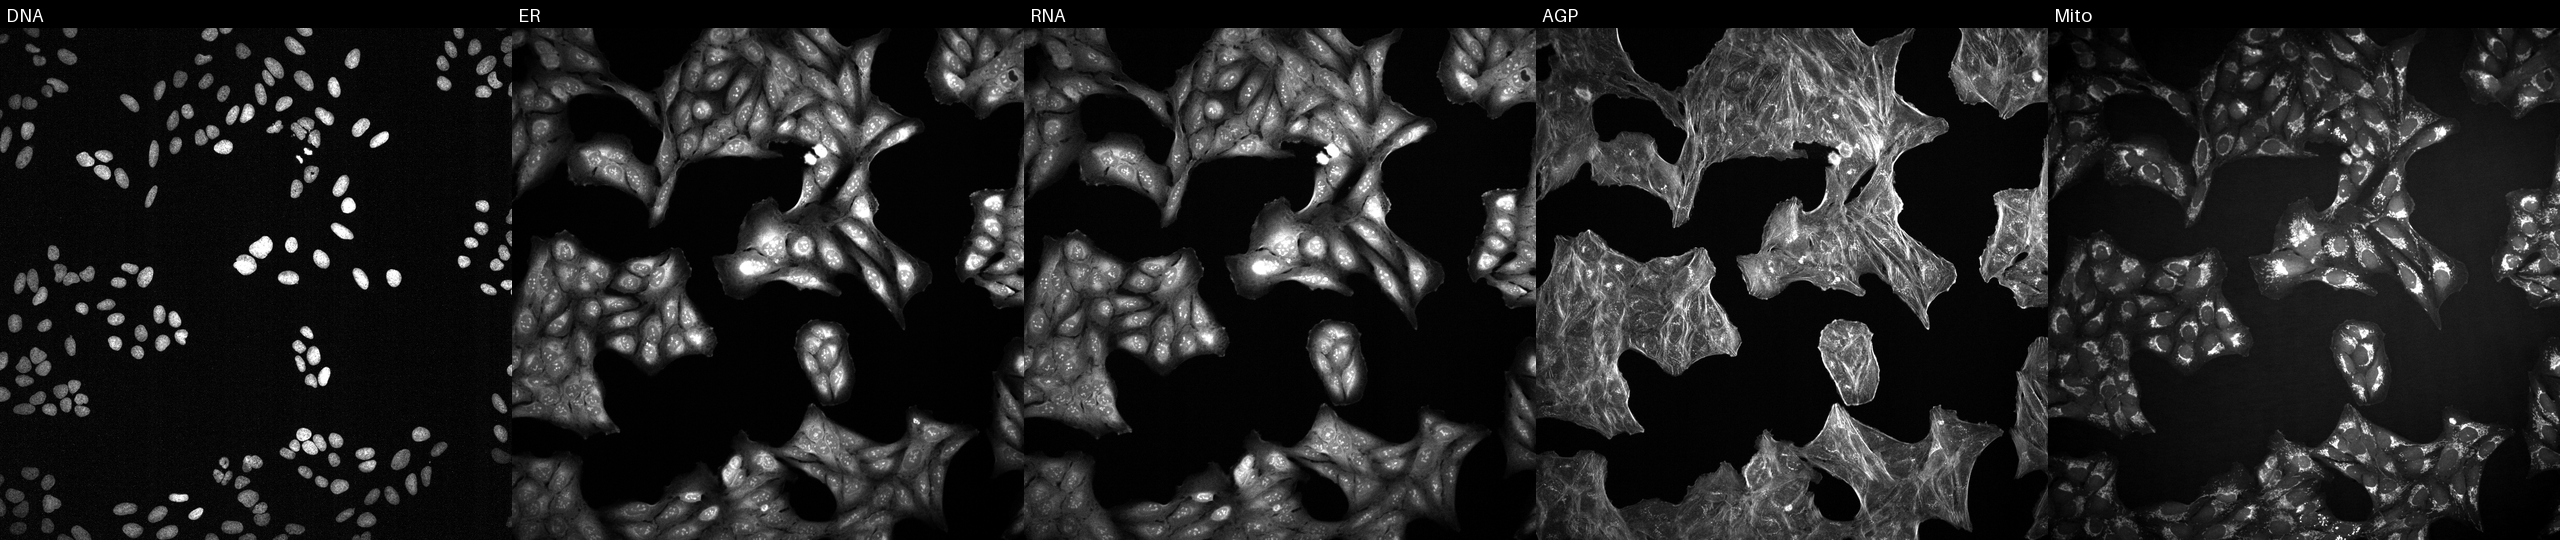
JUMP Cell Painting — TARGET2 plate. U2OS cells treated with DMSO vehicle only (negative control) (JUMP id JCP2022_033924). The five panels, left to right, show Hoechst 33342, concanavalin A, SYTO 14, phalloidin and WGA, MitoTracker.